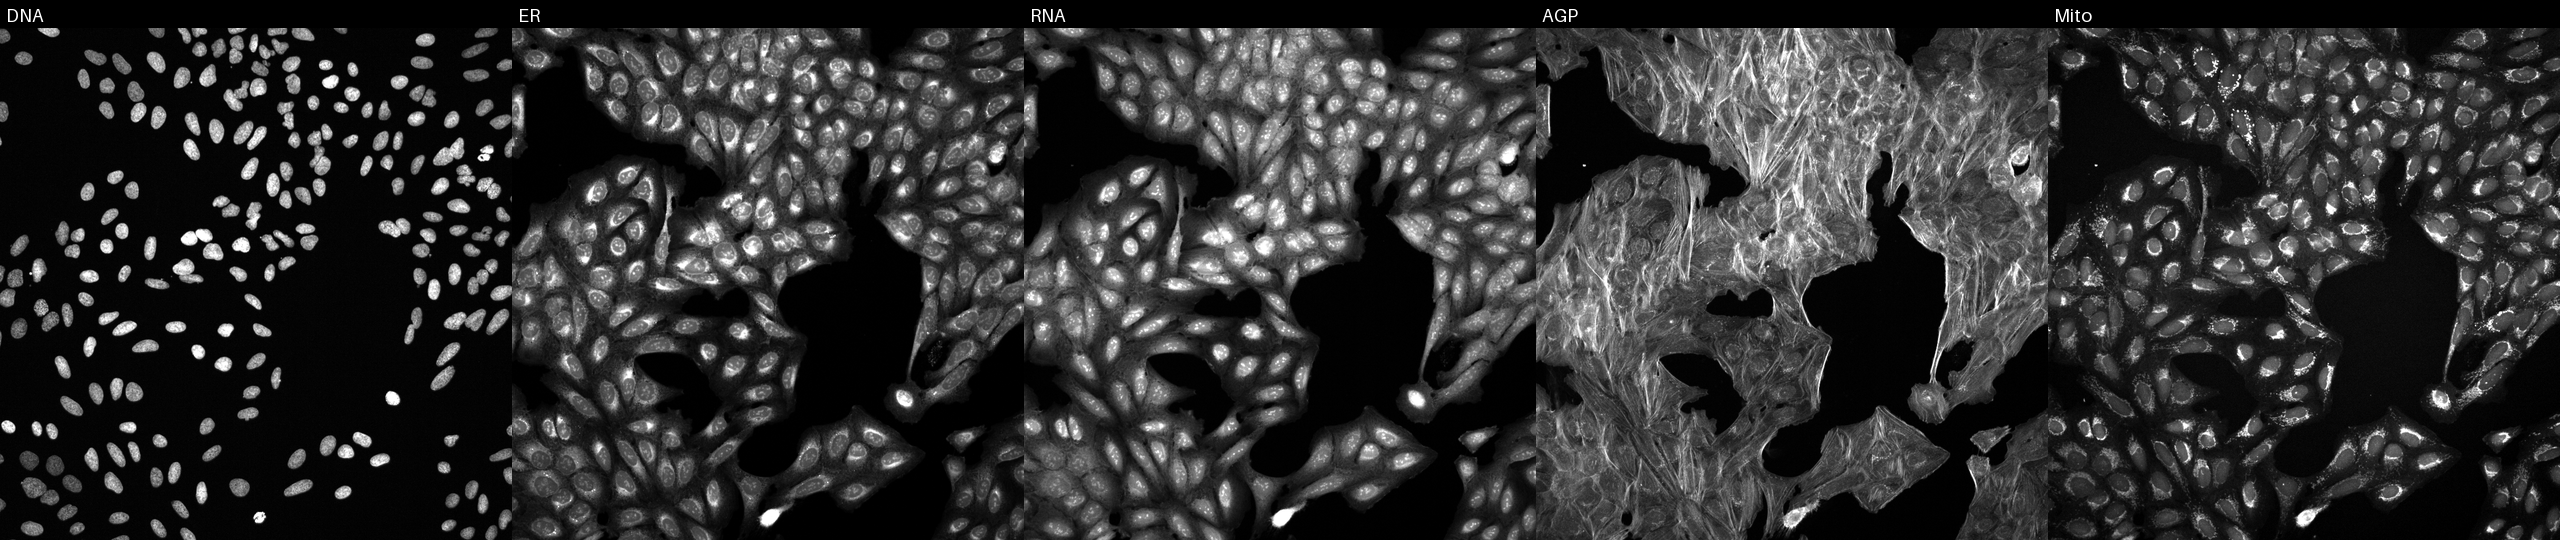
U2OS cells, Cell Painting assay, exposed to DMSO alone as a negative control. The five panels, left to right, show DNA, ER, RNA, AGP, and Mito. Each panel is percentile-stretched 16-bit fluorescence.